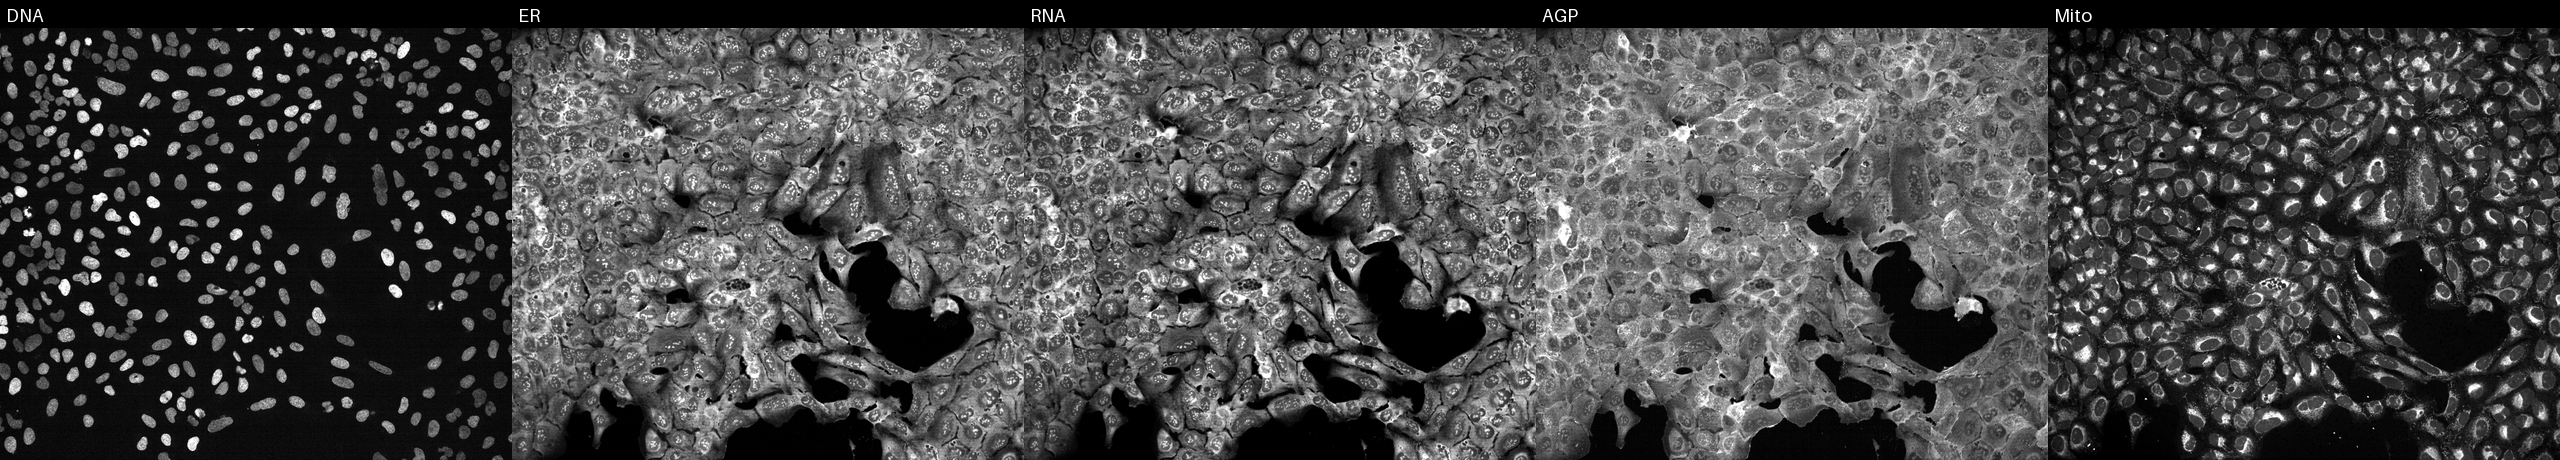
Five-channel Cell Painting image of U2OS cells CRISPR-edited to disrupt MYO15A. From left to right: DNA (nuclei); ER (endoplasmic reticulum); RNA (nucleoli and cytoplasmic RNA); AGP (actin cytoskeleton, Golgi, and plasma membrane); Mito (mitochondria). Source 13, plate CP-CC9-R3-01, well E14.